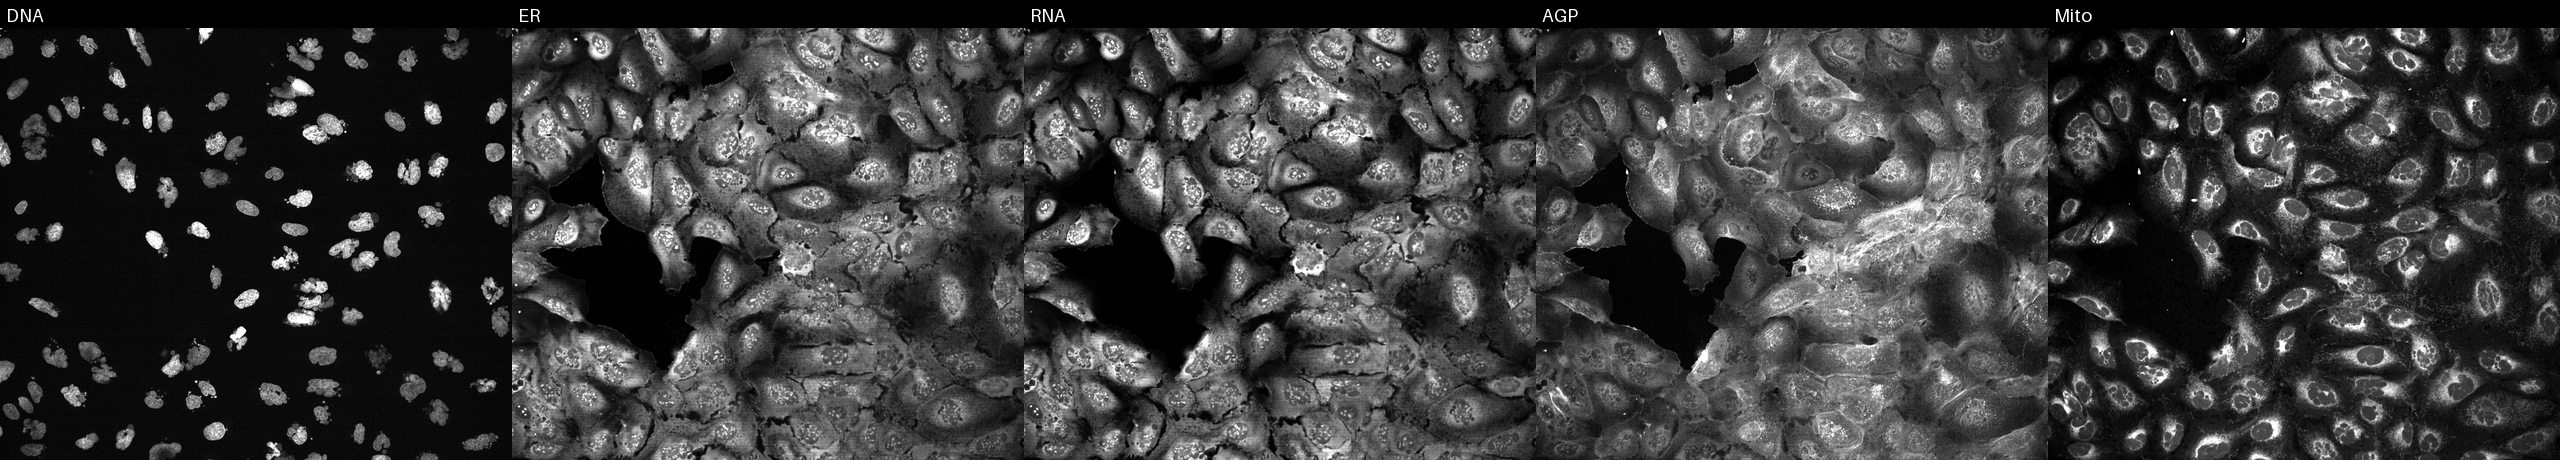
Five-channel Cell Painting image of U2OS cells exposed to the positive-control compound AMG900 (JUMP id JCP2022_037716). From left to right: Hoechst 33342, concanavalin A, SYTO 14, phalloidin and WGA, MitoTracker. Source 13, plate CP-CC9-R2-01, well G24.